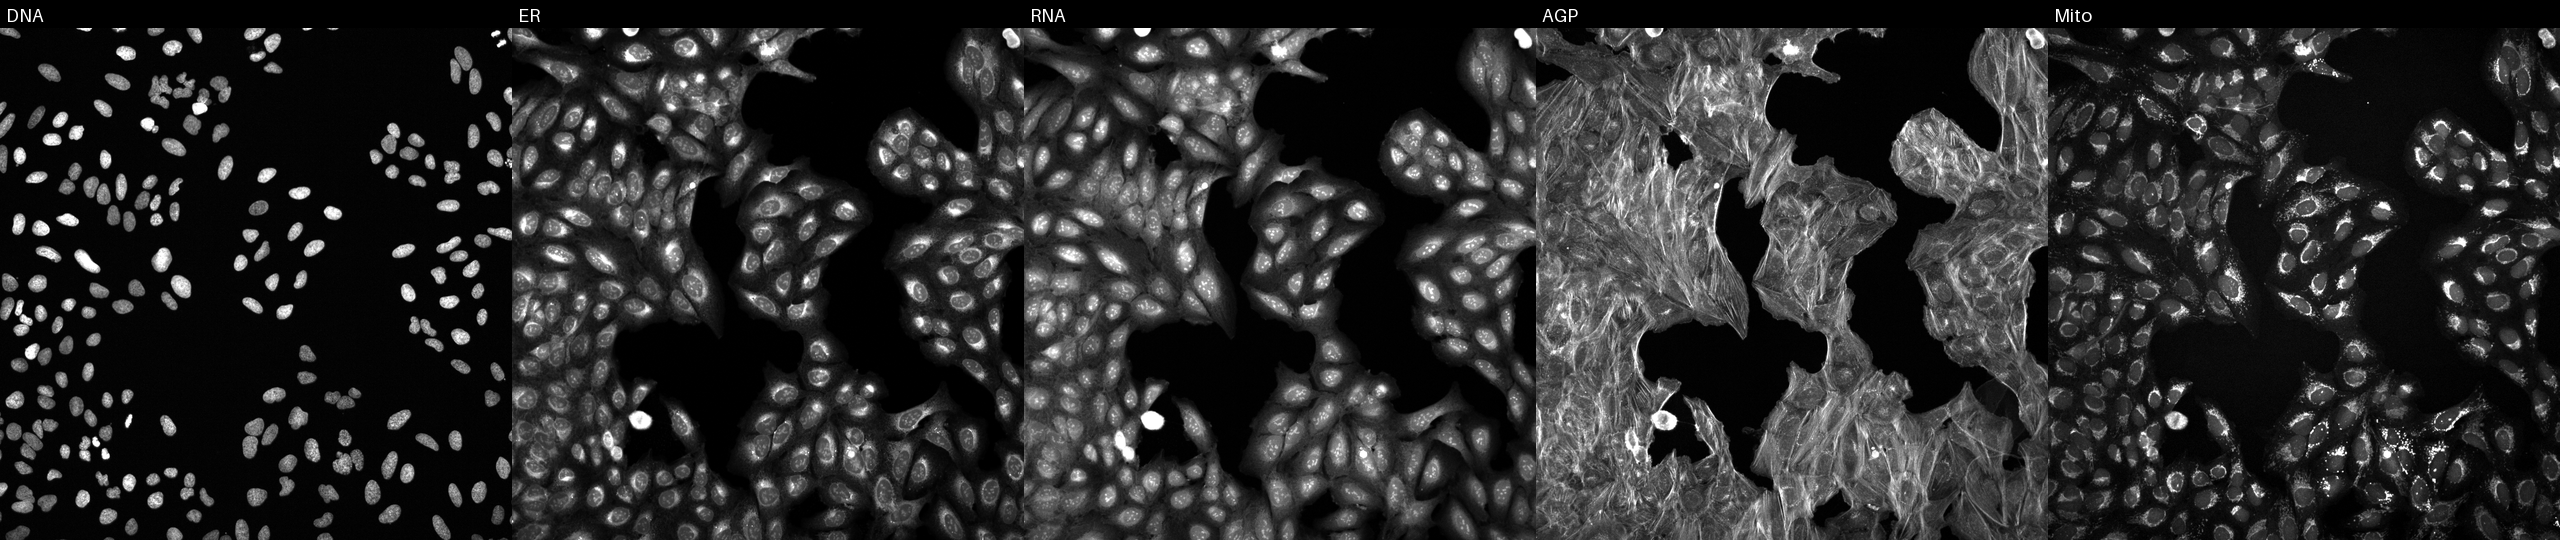
This image strip shows the five Cell Painting channels for a single field of U2OS cells treated with a small-molecule compound (InChIKey QIHBWVVVRYYYRO-UHFFFAOYSA-N) [SMILES: CC(NC(=O)CCc1nc(=O)c2ccccc2[nH]1)c1ccccc1] (JUMP id JCP2022_073628). From left to right: DNA, ER, RNA, AGP, and Mito.